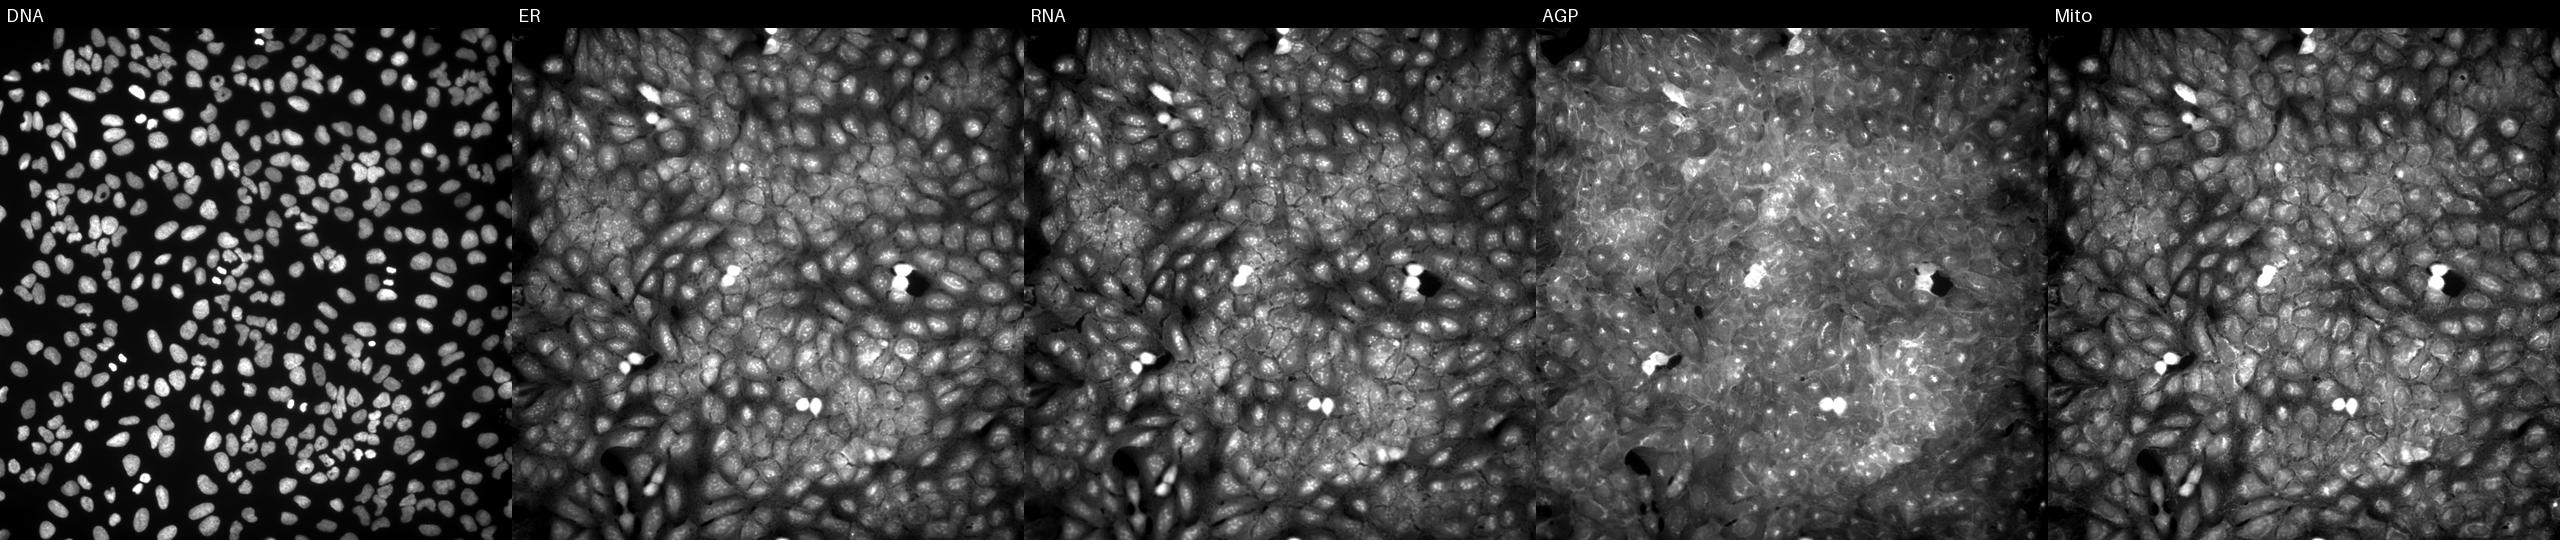
U2OS cells, Cell Painting assay, treated with a small-molecule compound (InChIKey QBNFLGUHTKBXSS-UHFFFAOYSA-N) [SMILES: C=CCn1c(=N)c(C(=O)NCCCOC)cc2c(=O)n3cccc(C)c3nc21] (JUMP id JCP2022_072359). Panels show, left to right, DNA, ER, RNA, AGP, and Mito. Each panel is percentile-stretched 16-bit fluorescence. Source 9, plate GR00003381, well X20.